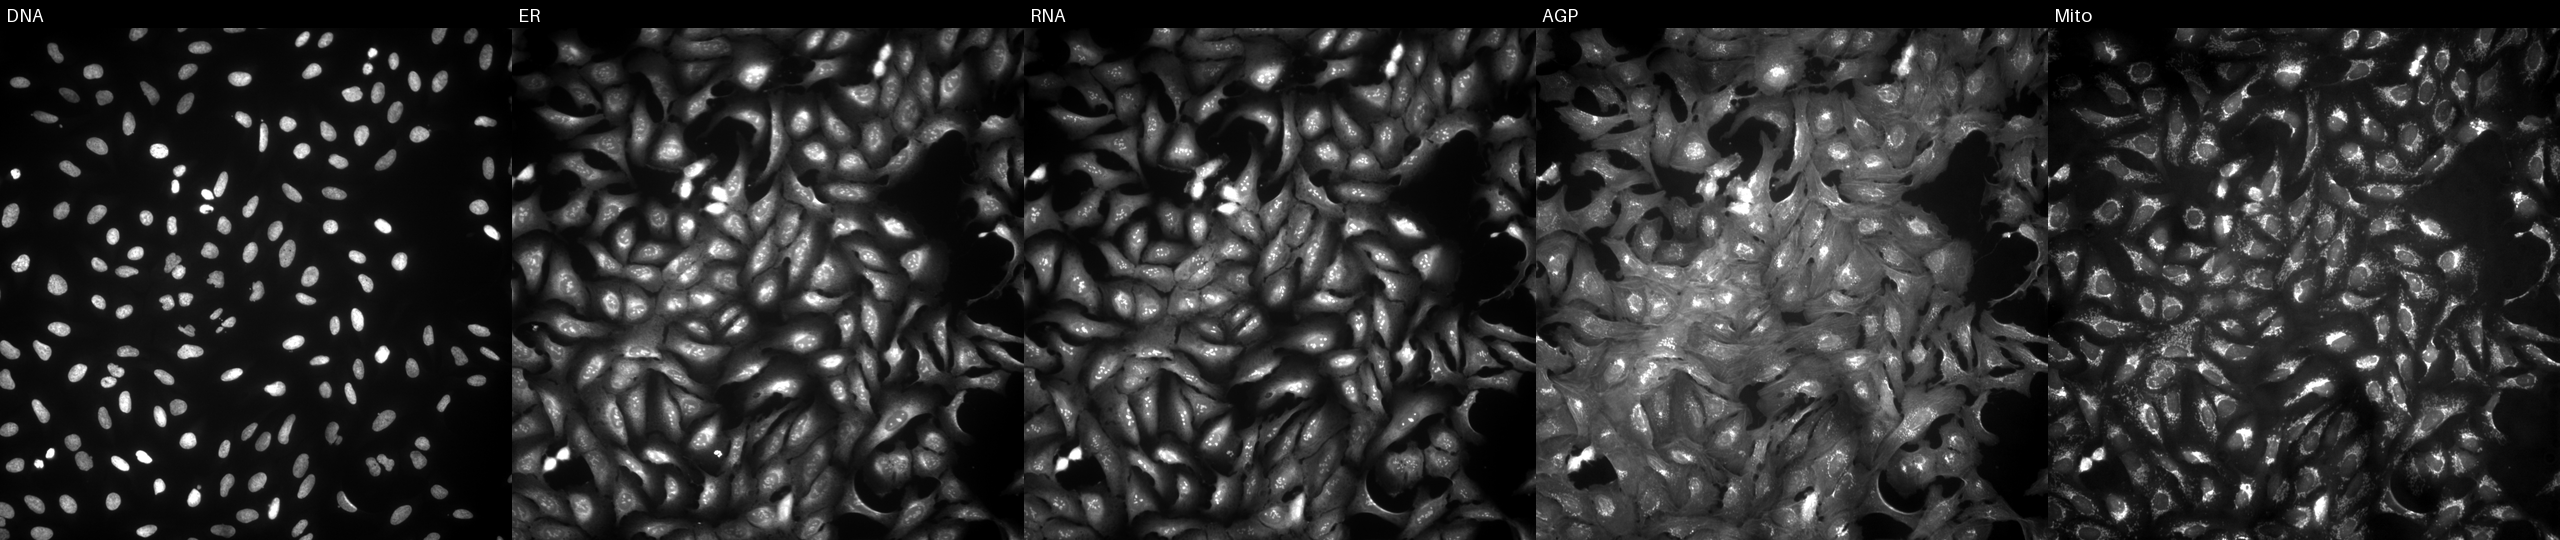
JUMP Cell Painting — ORF plate. U2OS cells overexpressing CAMK1G via ORF transduction (JUMP id JCP2022_908142). Channels (left→right): Hoechst 33342, concanavalin A, SYTO 14, phalloidin and WGA, MitoTracker.